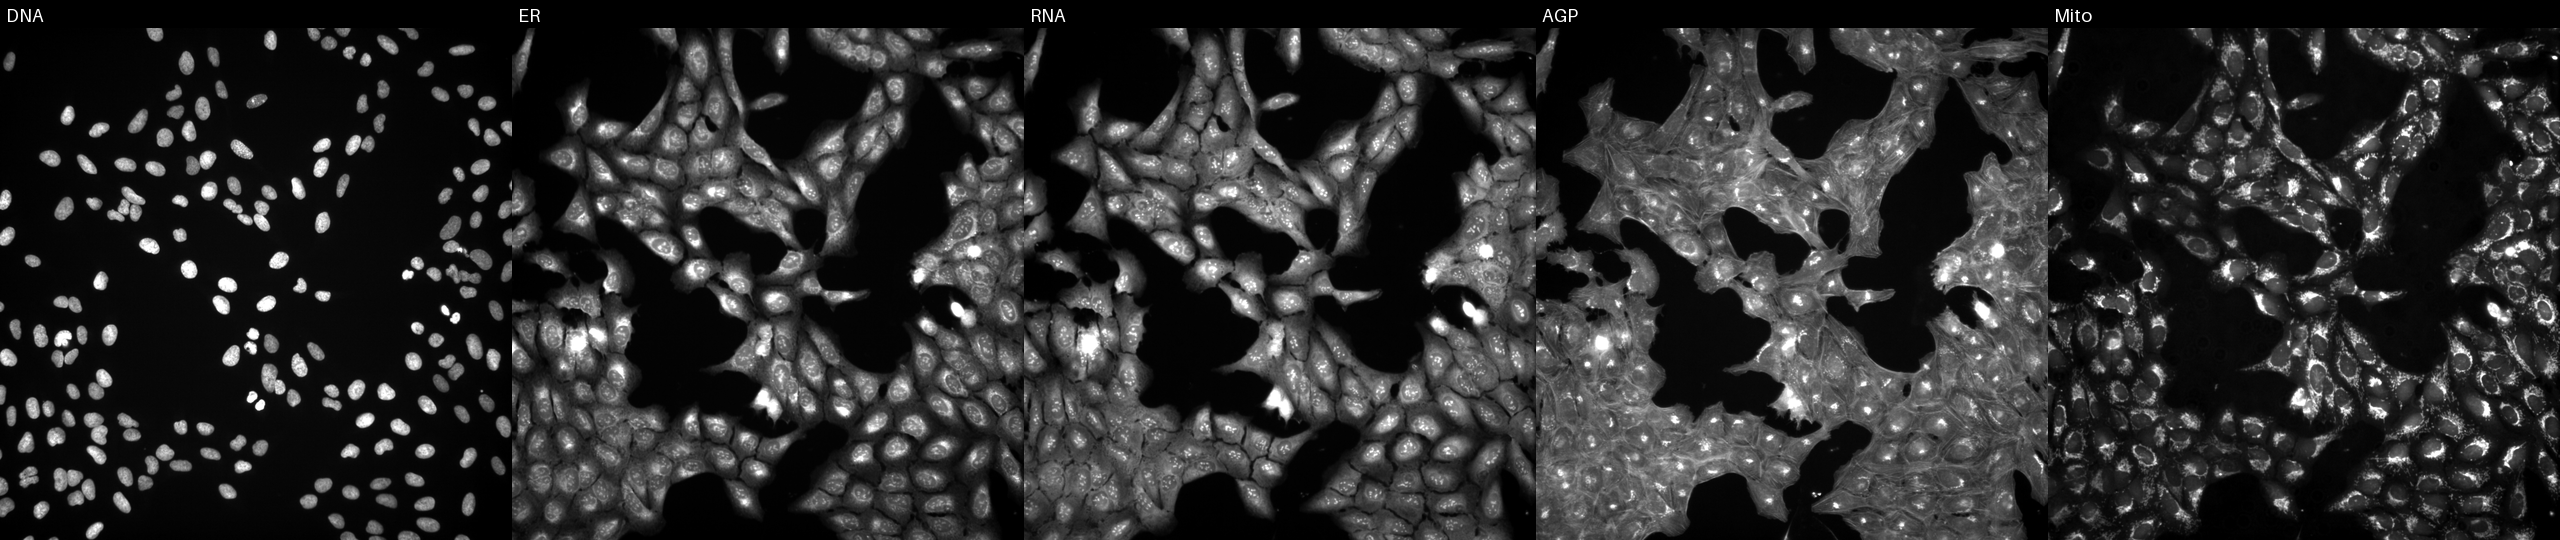
High-content fluorescence microscopy (Cell Painting). Cell line: U2OS. Perturbation: treated with DMSO vehicle only (negative control). The five panels, left to right, show DNA, ER, RNA, AGP, and Mito. Source 3, plate BR5867b3, well C23.